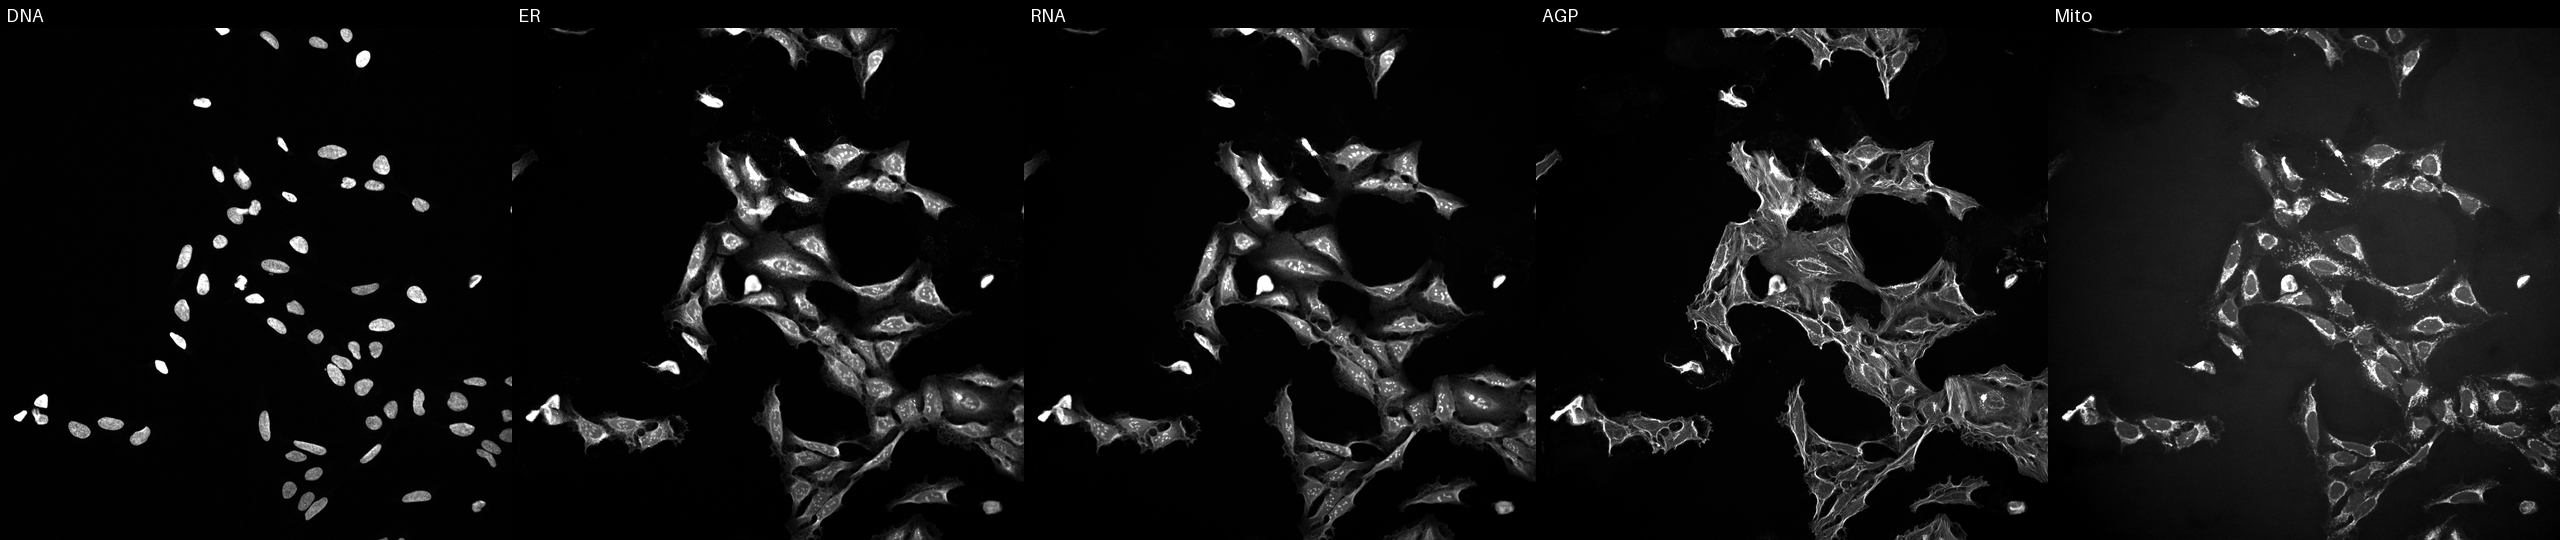
U2OS cells, Cell Painting assay, treated with DMSO vehicle only (negative control). Channels (left→right): DNA (nuclei); ER (endoplasmic reticulum); RNA (nucleoli and cytoplasmic RNA); AGP (actin cytoskeleton, Golgi, and plasma membrane); Mito (mitochondria). Each panel is percentile-stretched 16-bit fluorescence.